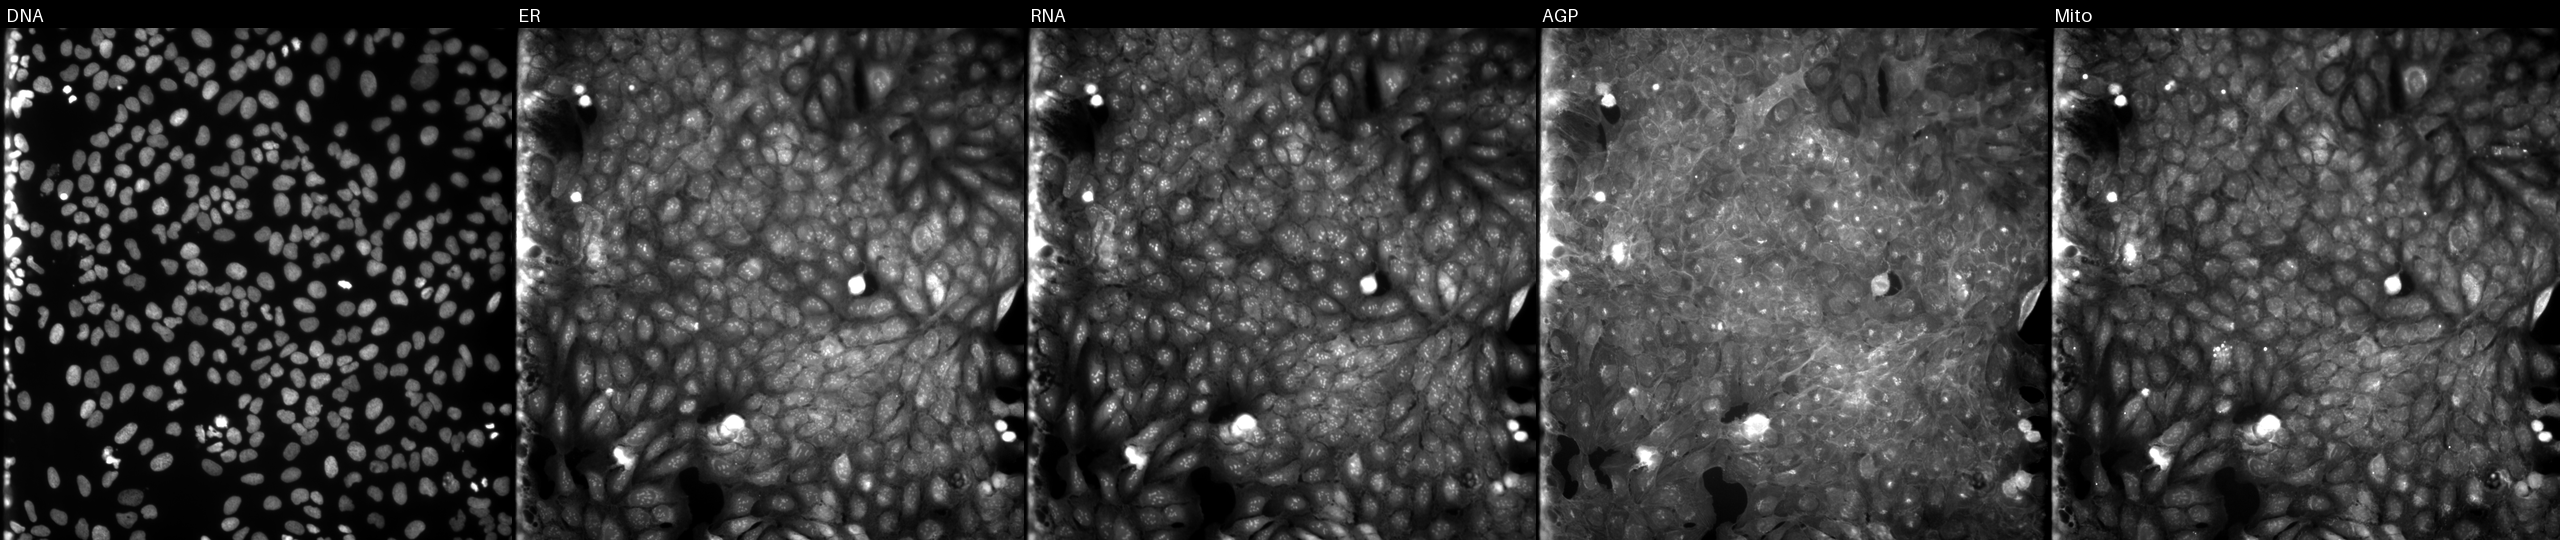
Five-channel Cell Painting image of U2OS cells treated with a small-molecule compound (InChIKey FLGDHEPSPRNSKU-UHFFFAOYSA-N). Channels (left→right): Hoechst 33342, concanavalin A, SYTO 14, phalloidin and WGA, MitoTracker.